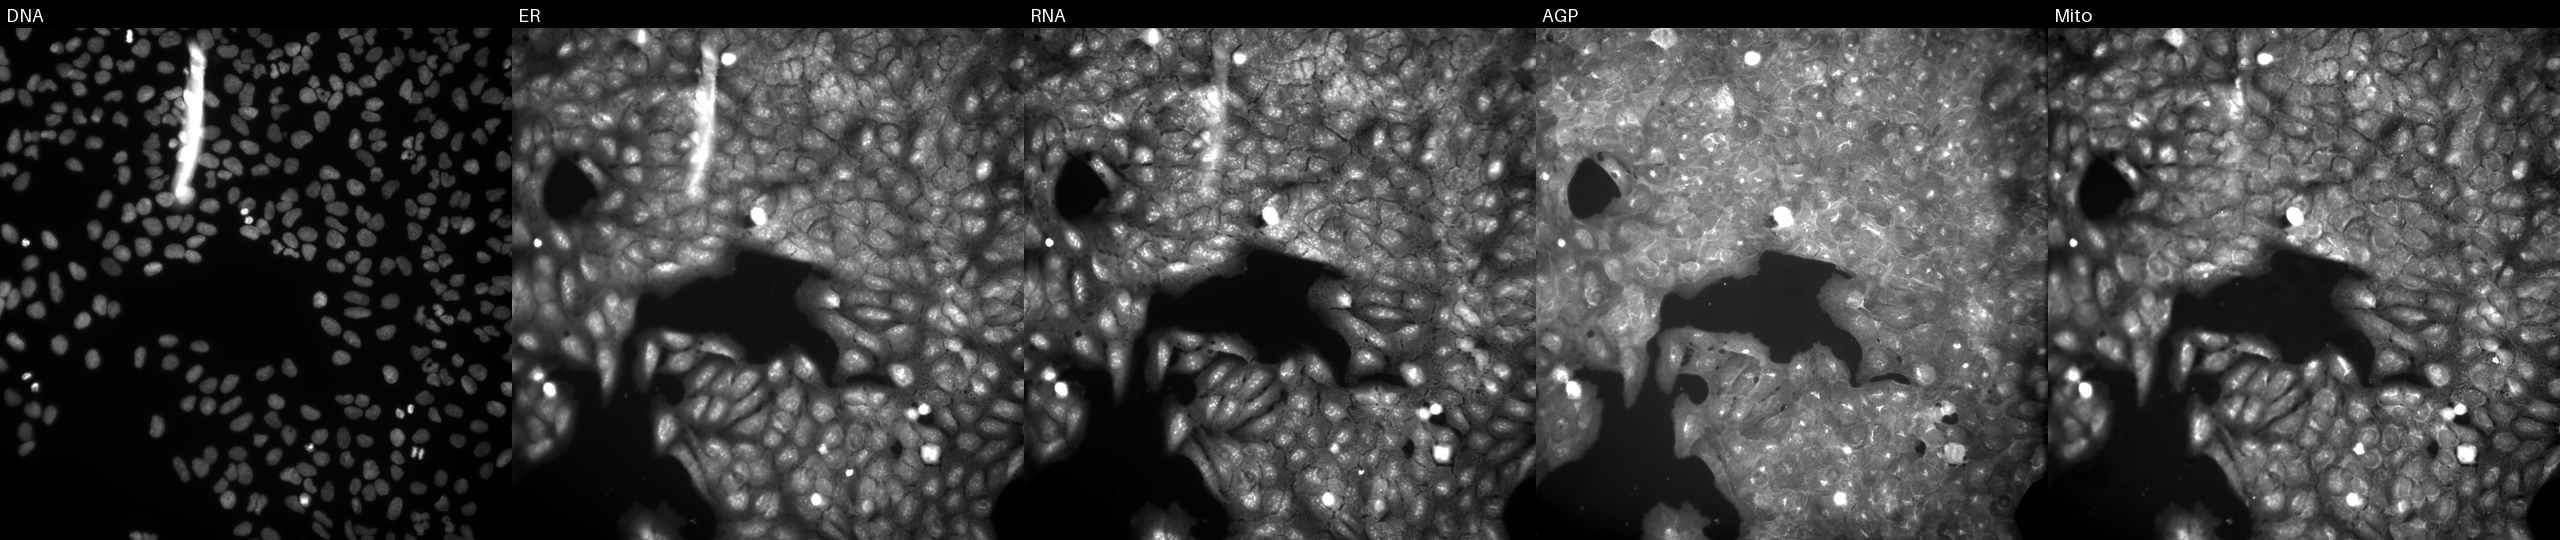
High-content fluorescence microscopy (Cell Painting). Cell line: U2OS. Perturbation: treated with a small-molecule compound (JUMP id JCP2022_027140). Channels (left→right): Hoechst 33342, concanavalin A, SYTO 14, phalloidin and WGA, MitoTracker.